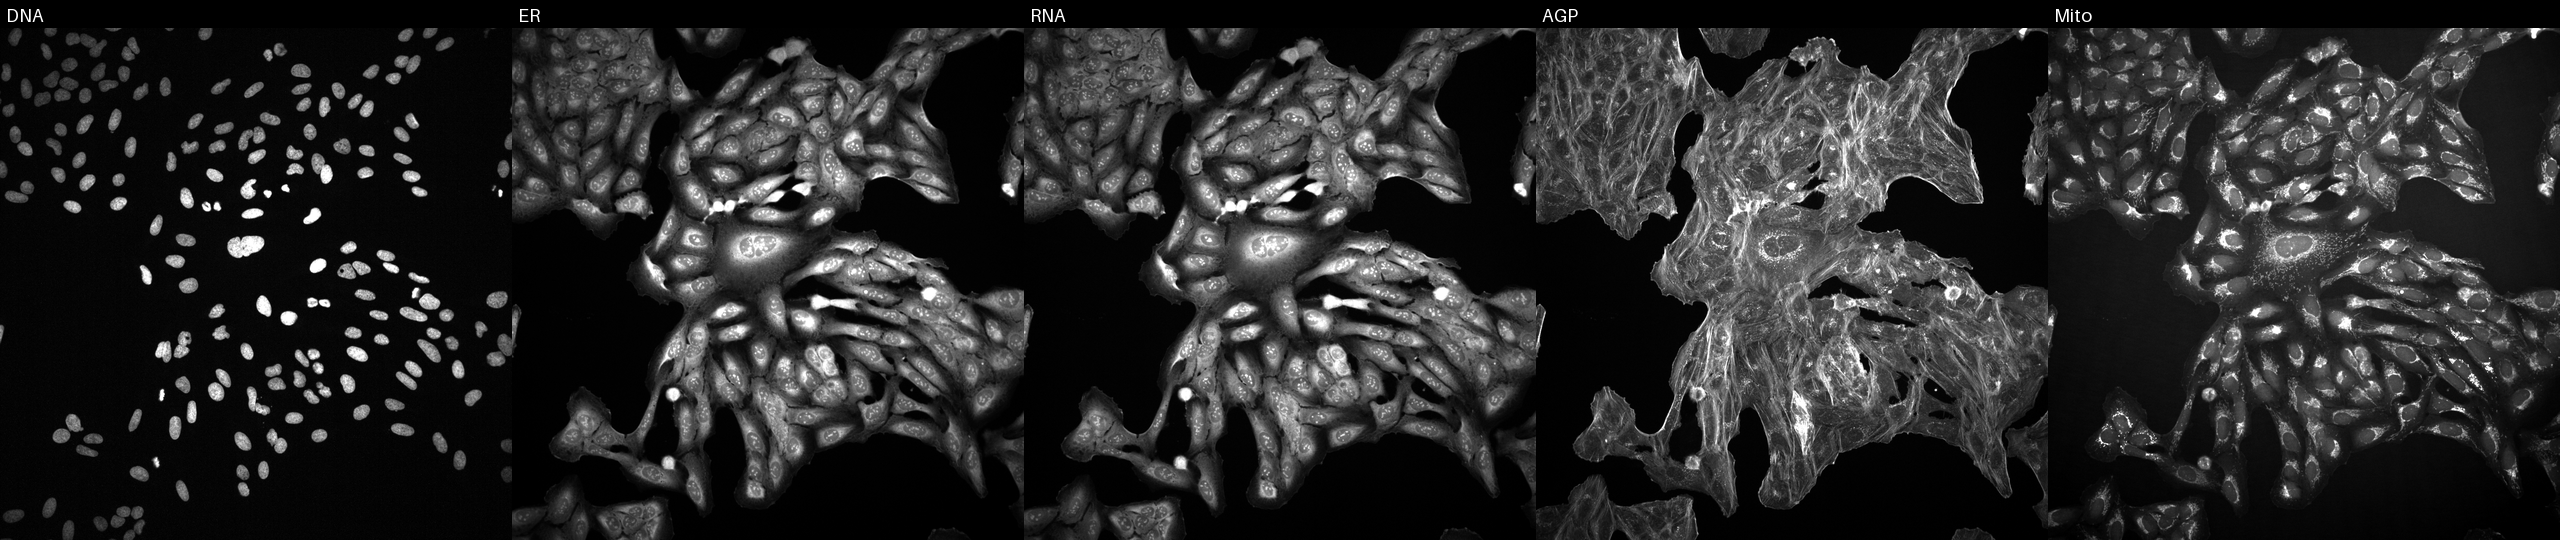
JUMP Cell Painting — TARGET2 plate. U2OS cells perturbed with a small-molecule compound [SMILES: OCCN1CC(O)C(O)C(O)C1CO]. The five panels, left to right, show DNA, ER, RNA, AGP, and Mito.